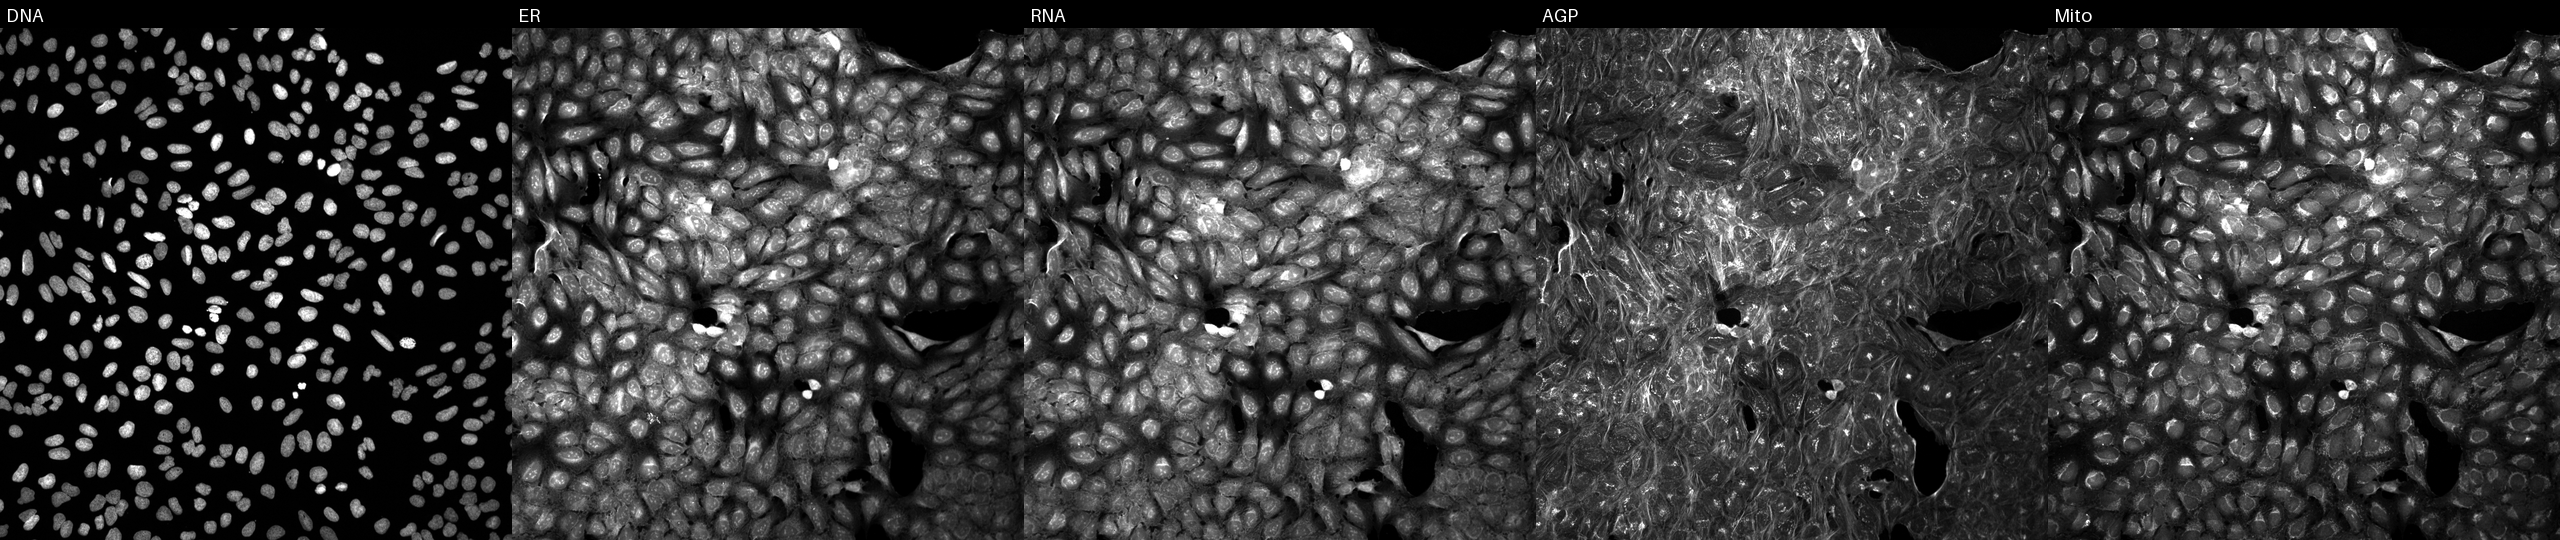
JUMP Cell Painting — COMPOUND plate. U2OS cells treated with a small-molecule compound (InChIKey IOVMLXIGSCGQEE-UHFFFAOYSA-N). The five panels, left to right, show DNA, ER, RNA, AGP, and Mito.